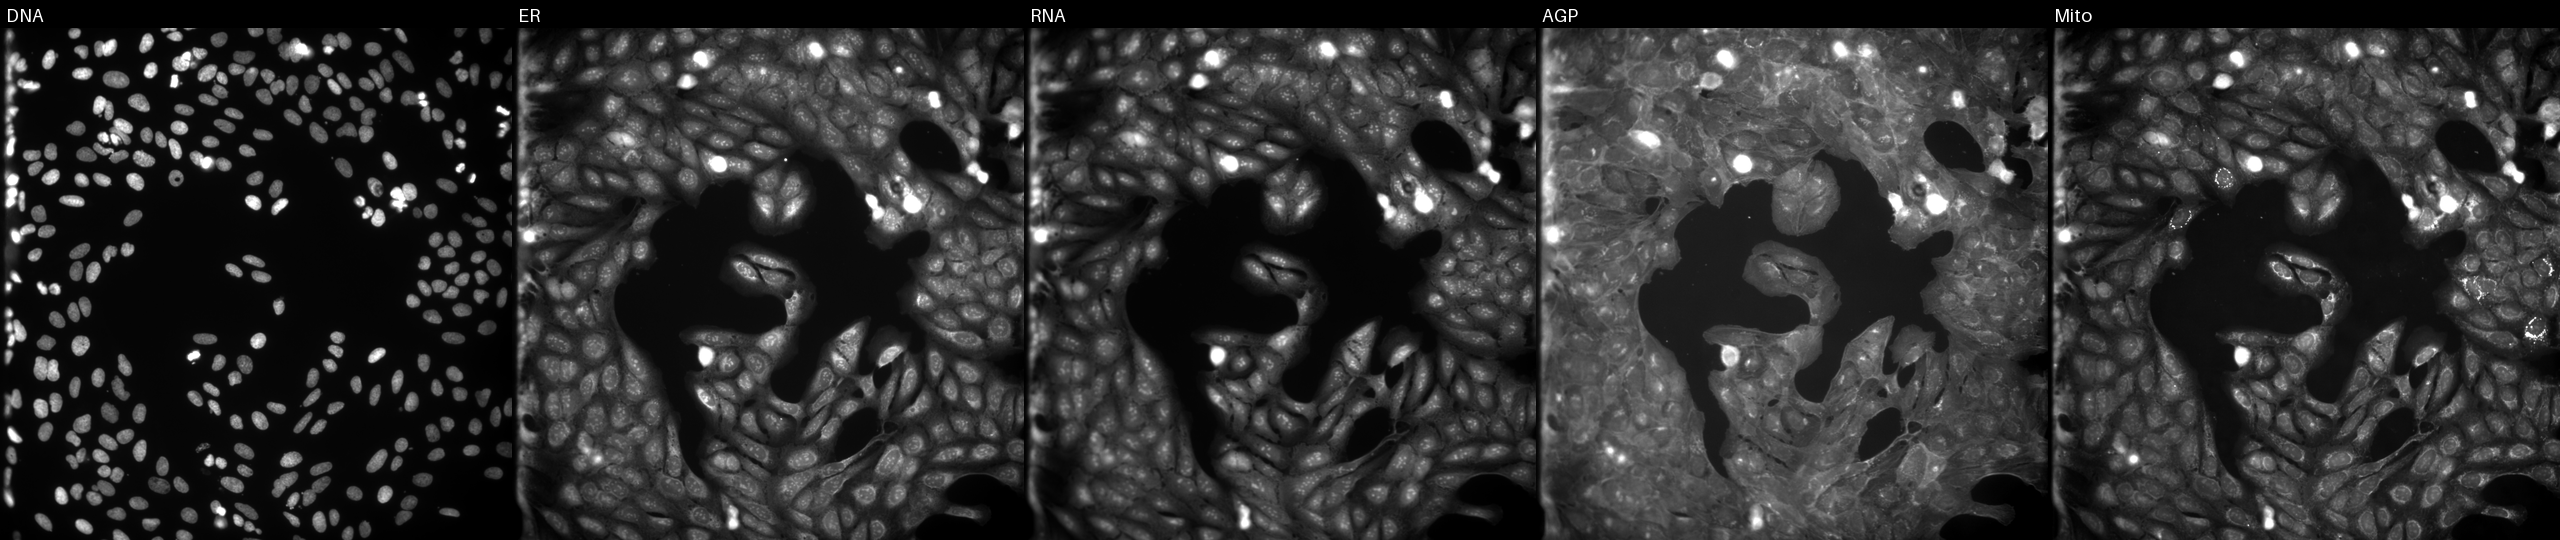
JUMP Cell Painting — COMPOUND plate. U2OS cells treated with a small-molecule compound (InChIKey NUALIFGEUZNFDM-UHFFFAOYSA-N) (JUMP id JCP2022_061358). The five panels, left to right, show DNA (nuclei); ER (endoplasmic reticulum); RNA (nucleoli and cytoplasmic RNA); AGP (actin cytoskeleton, Golgi, and plasma membrane); Mito (mitochondria). Source 9, plate GR00003382, well I17.